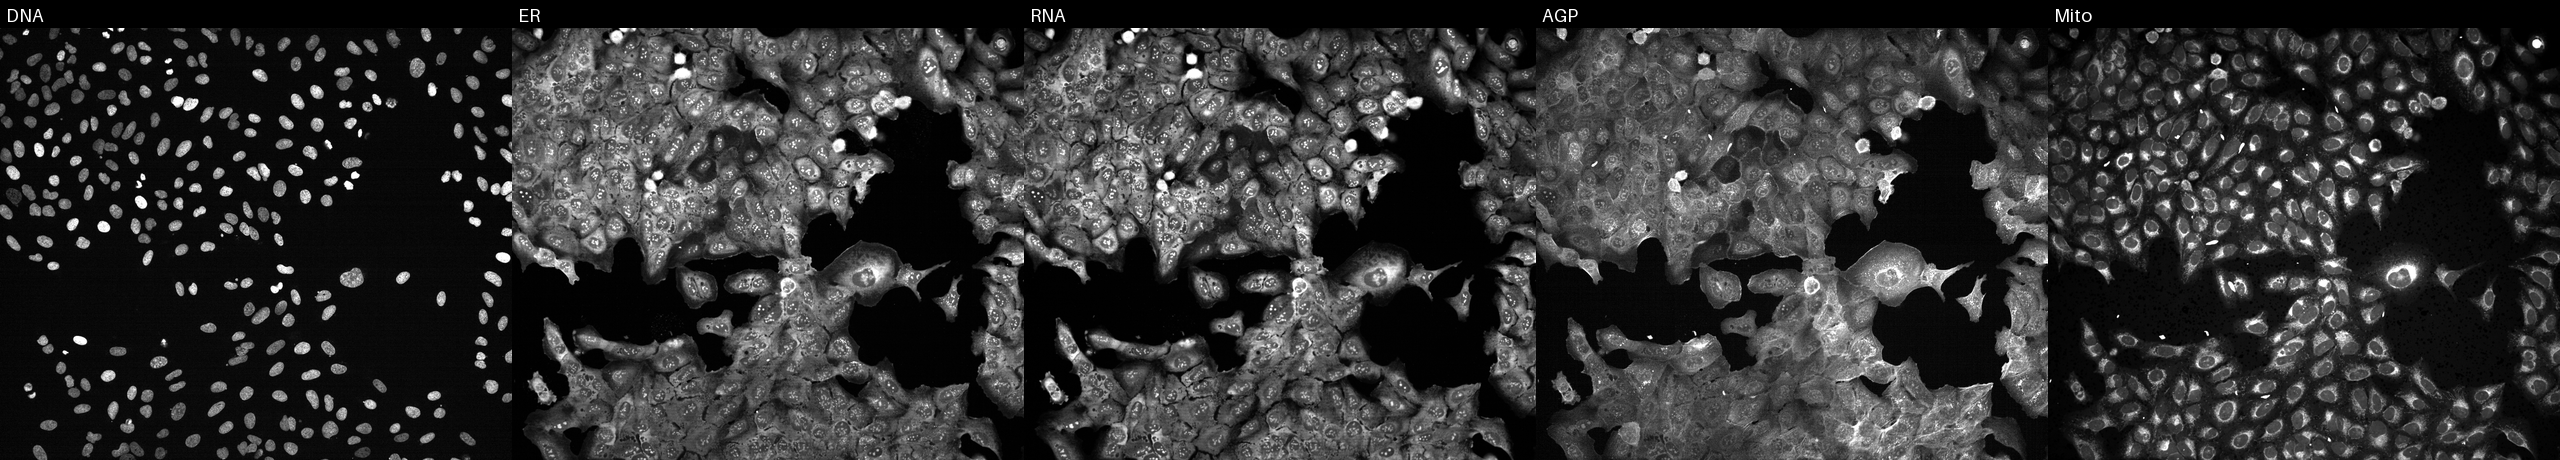
The five panels, left to right, show DNA, ER, RNA, AGP, and Mito. U2OS osteosarcoma cells with SLC19A2 knocked out by CRISPR. Cell Painting assay, JUMP-CP dataset.